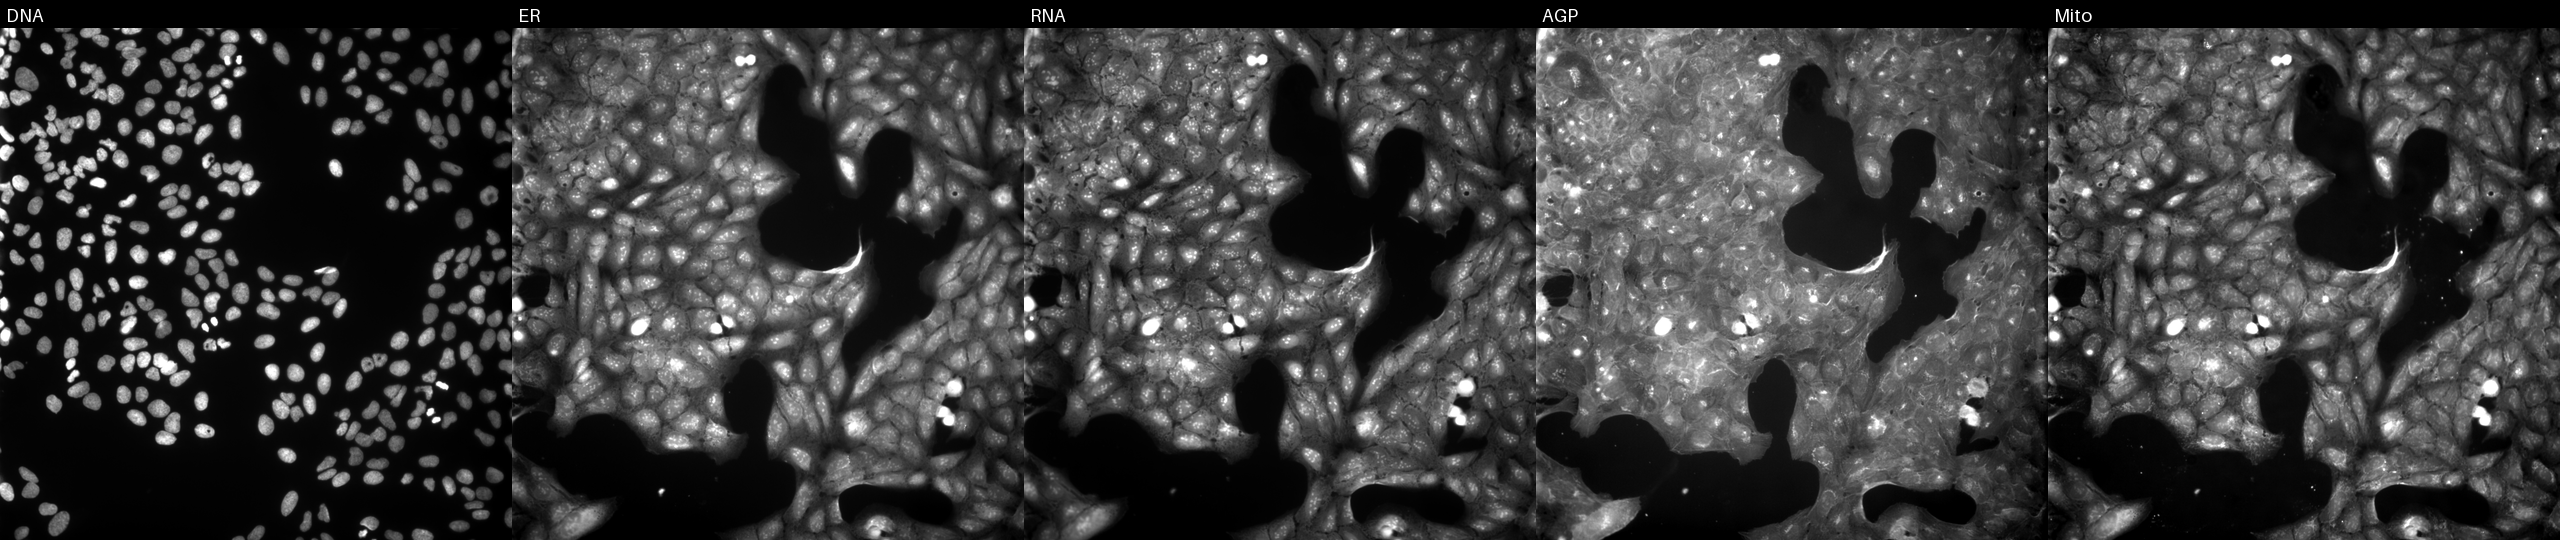
U2OS cells, Cell Painting assay, exposed to a small-molecule compound (InChIKey IEFNOLTZLVHFES-UHFFFAOYSA-N). Channels (left→right): Hoechst 33342, concanavalin A, SYTO 14, phalloidin and WGA, MitoTracker. Each panel is percentile-stretched 16-bit fluorescence. Source 9, plate GR00003382, well P15.